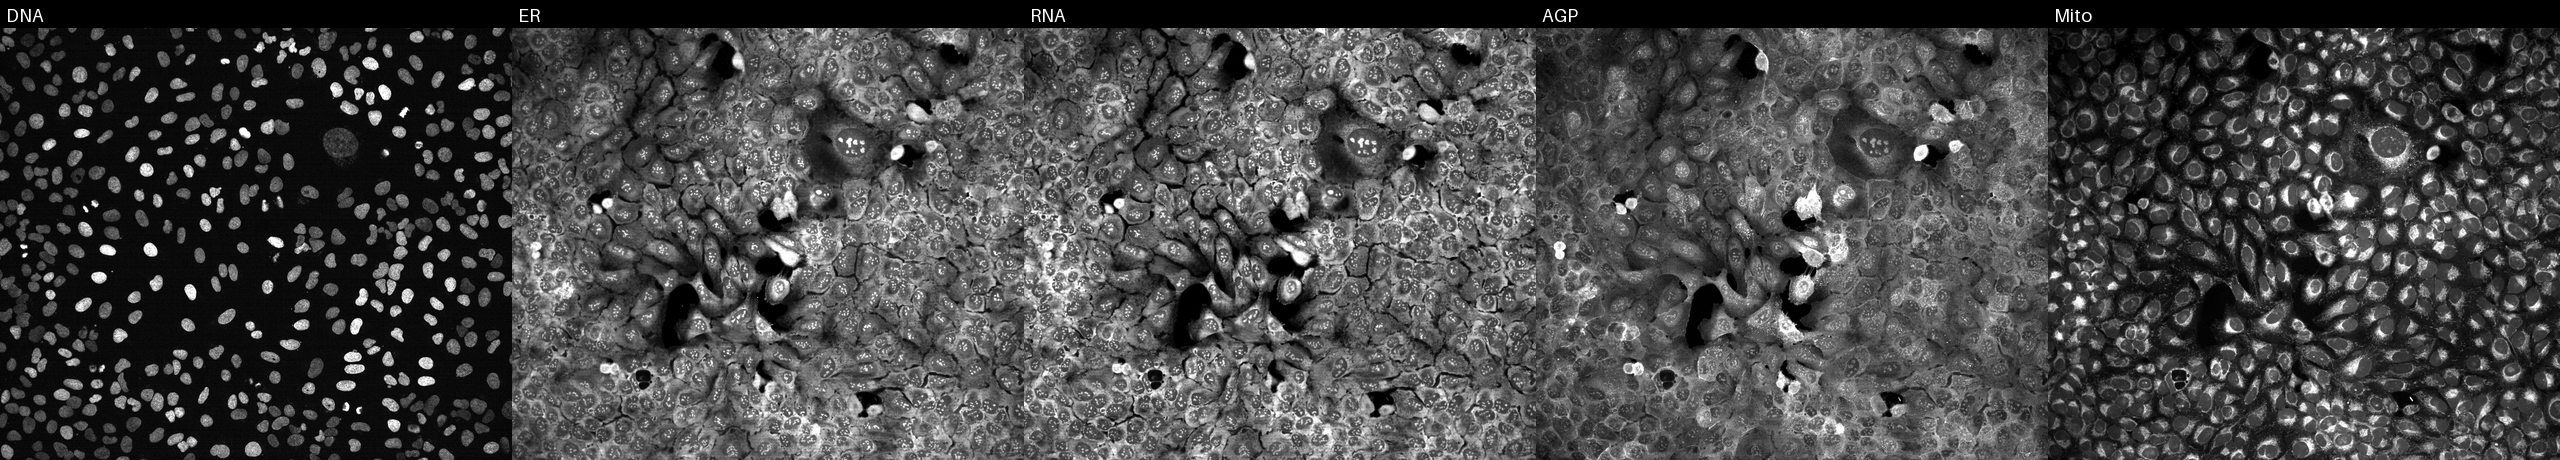
JUMP Cell Painting — CRISPR plate. U2OS cells following CRISPR knockout of GYPA (JUMP id JCP2022_802989). From left to right: Hoechst 33342, concanavalin A, SYTO 14, phalloidin and WGA, MitoTracker.